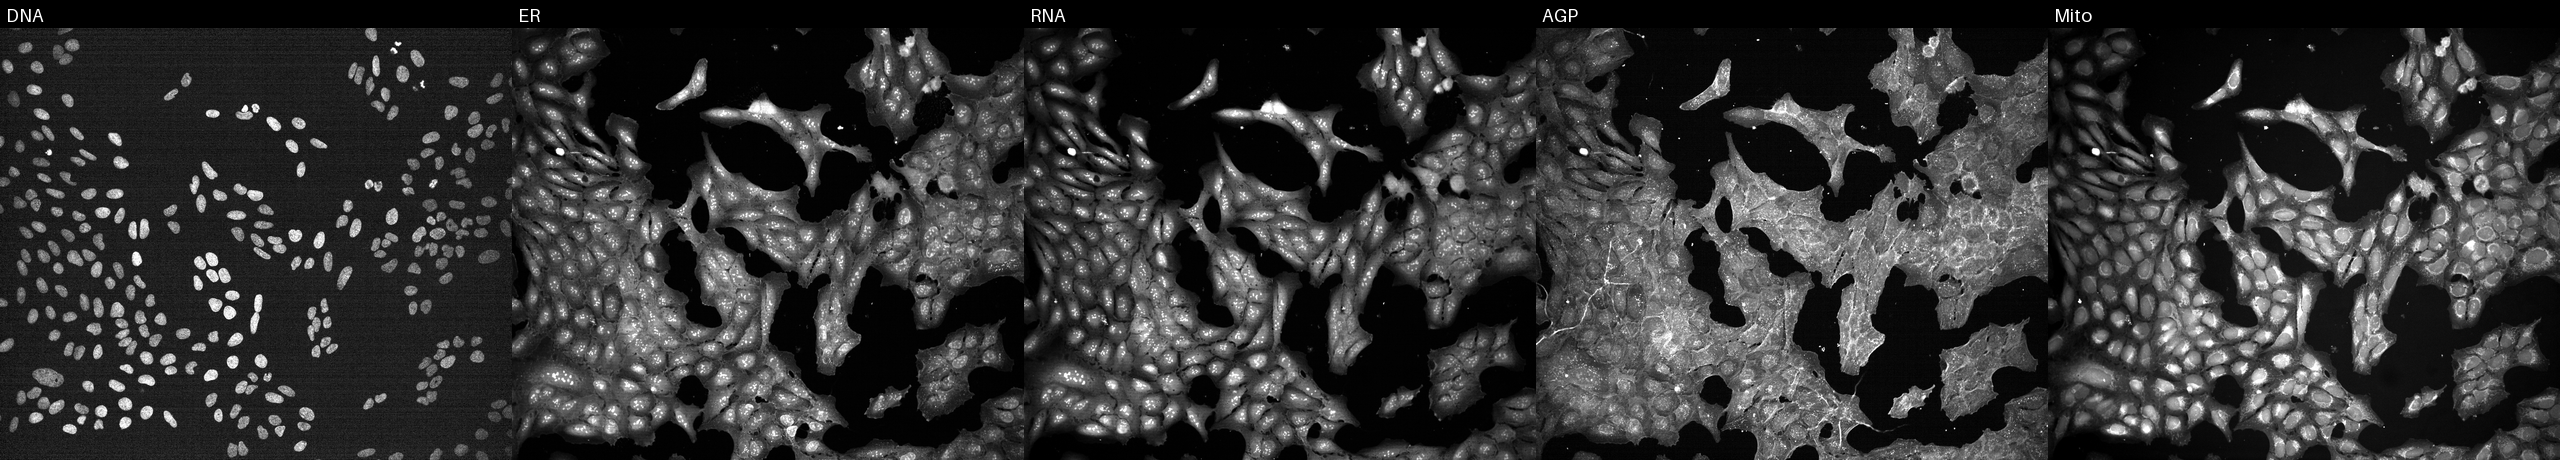
JUMP Cell Painting — TARGET2 plate. U2OS cells treated with a small-molecule compound. The five panels, left to right, show DNA, ER, RNA, AGP, and Mito.